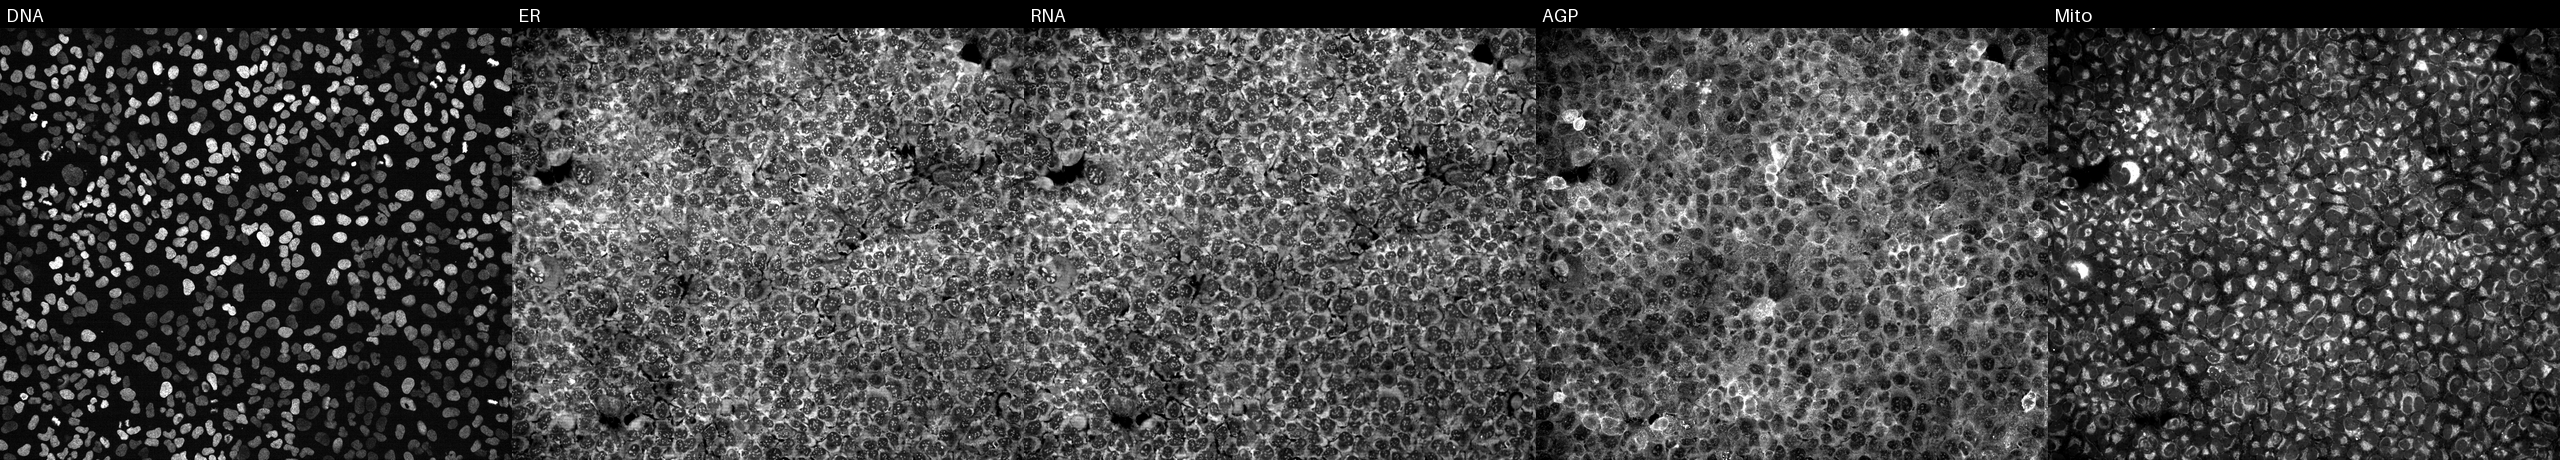
JUMP Cell Painting — CRISPR plate. U2OS cells exposed to the positive-control compound aloxistatin (JUMP id JCP2022_085227). Channels (left→right): DNA, ER, RNA, AGP, and Mito.